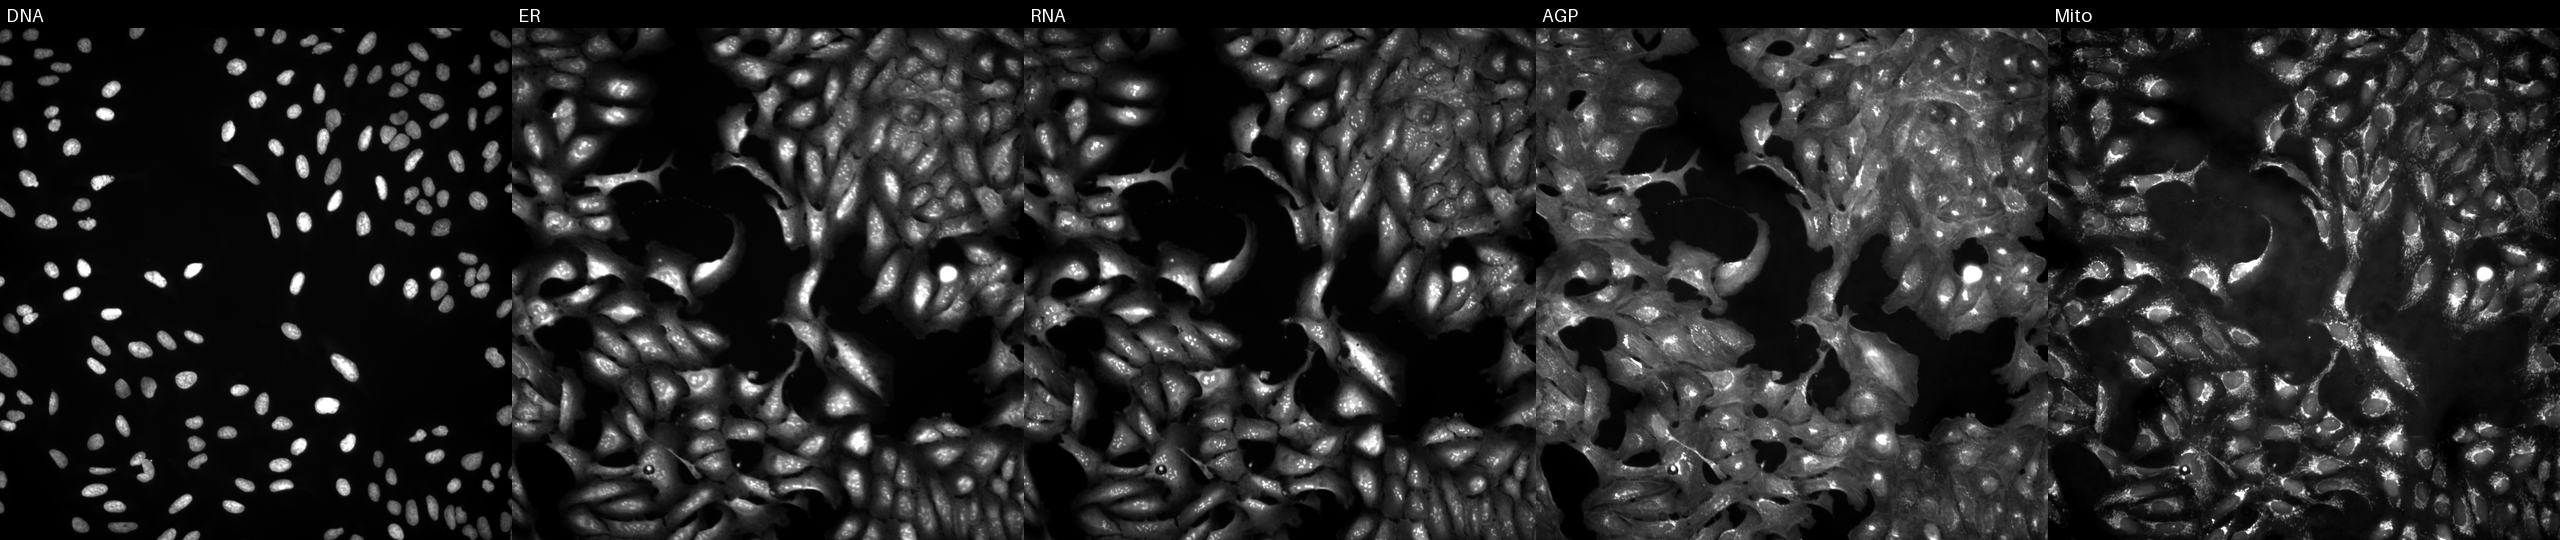
From left to right: DNA, ER, RNA, AGP, and Mito. U2OS osteosarcoma cells untreated (empty-well control). Cell Painting assay, JUMP-CP dataset.